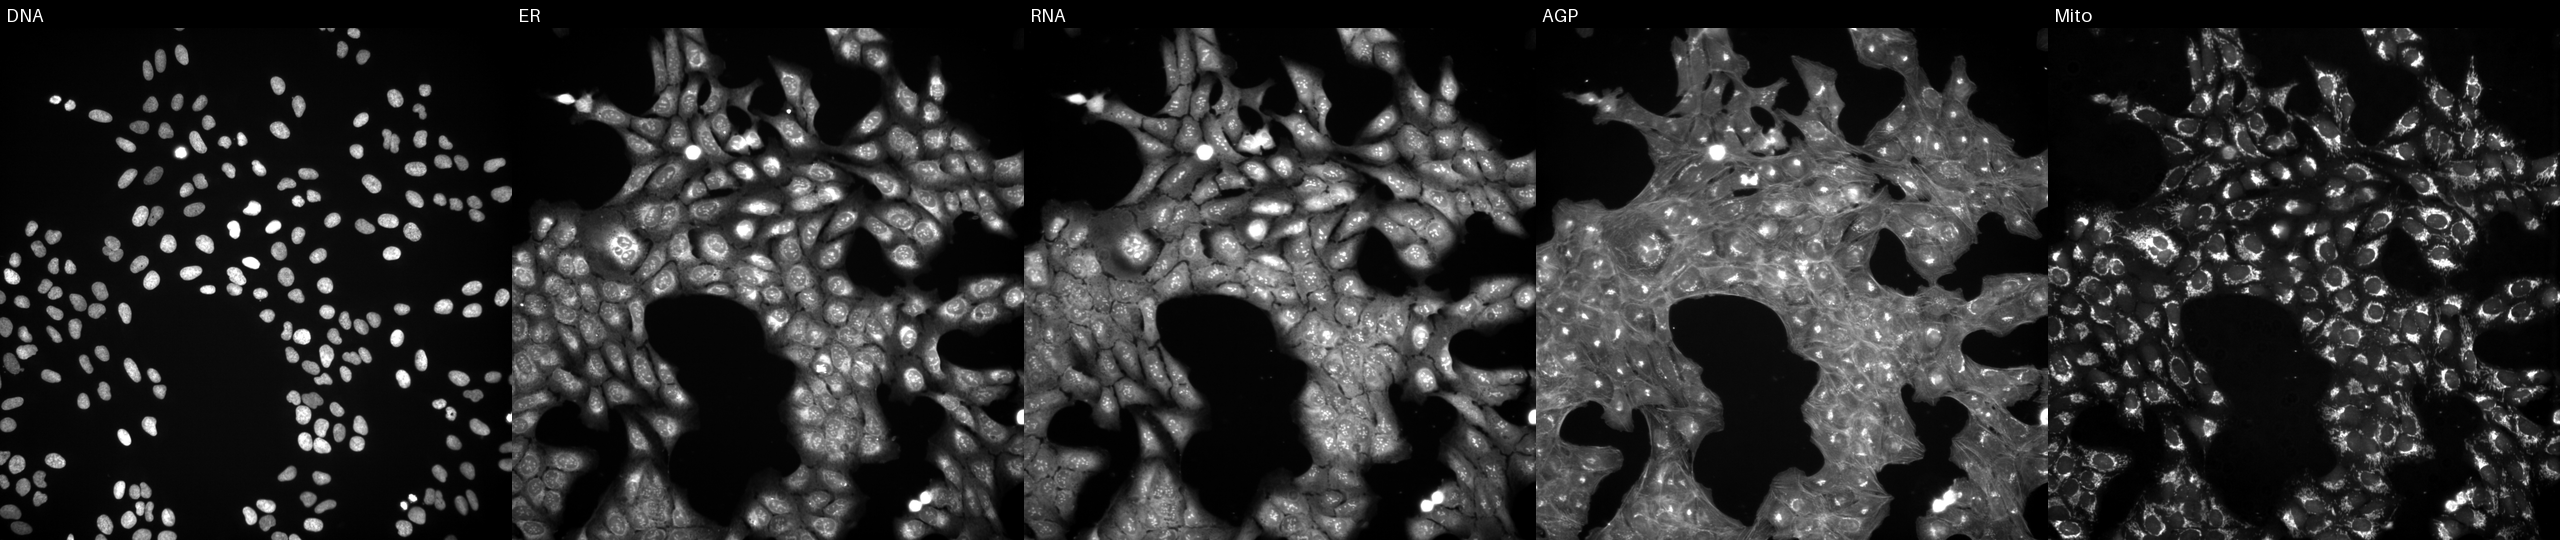
Five-channel Cell Painting image of U2OS cells treated with a small-molecule compound (InChIKey GOVPZEAQRYNQLF-UHFFFAOYSA-N) [SMILES: O=S(=O)(NC12CC3CC(CC(C3)C1)C2)c1ccc(F)cc1]. From left to right: DNA, ER, RNA, AGP, and Mito.